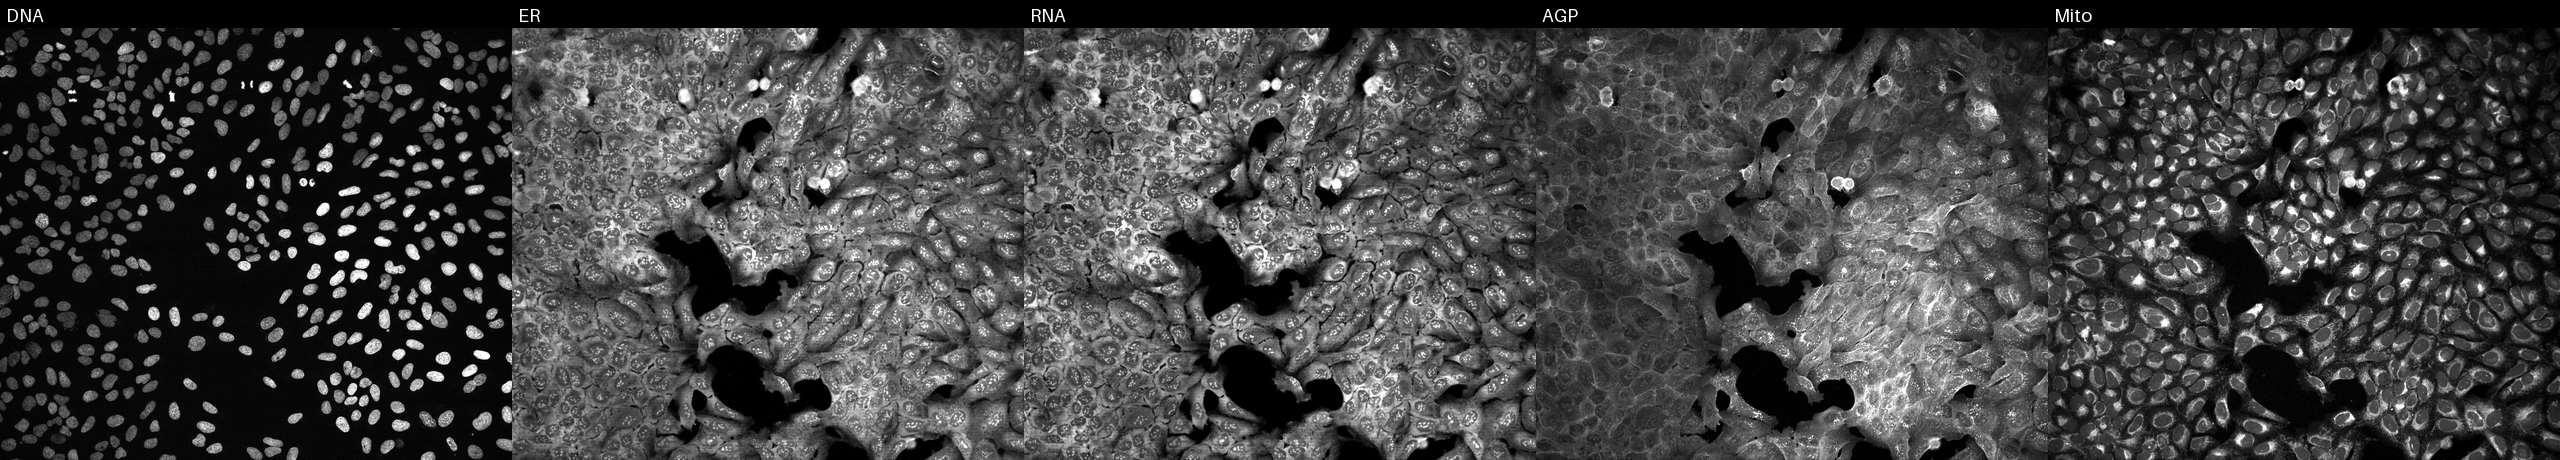
JUMP Cell Painting — CRISPR plate. U2OS cells with HTRA3 knocked out by CRISPR. Panels show, left to right, DNA (nuclei); ER (endoplasmic reticulum); RNA (nucleoli and cytoplasmic RNA); AGP (actin cytoskeleton, Golgi, and plasma membrane); Mito (mitochondria). Source 13, plate CP-CC9-R6-19, well M05.